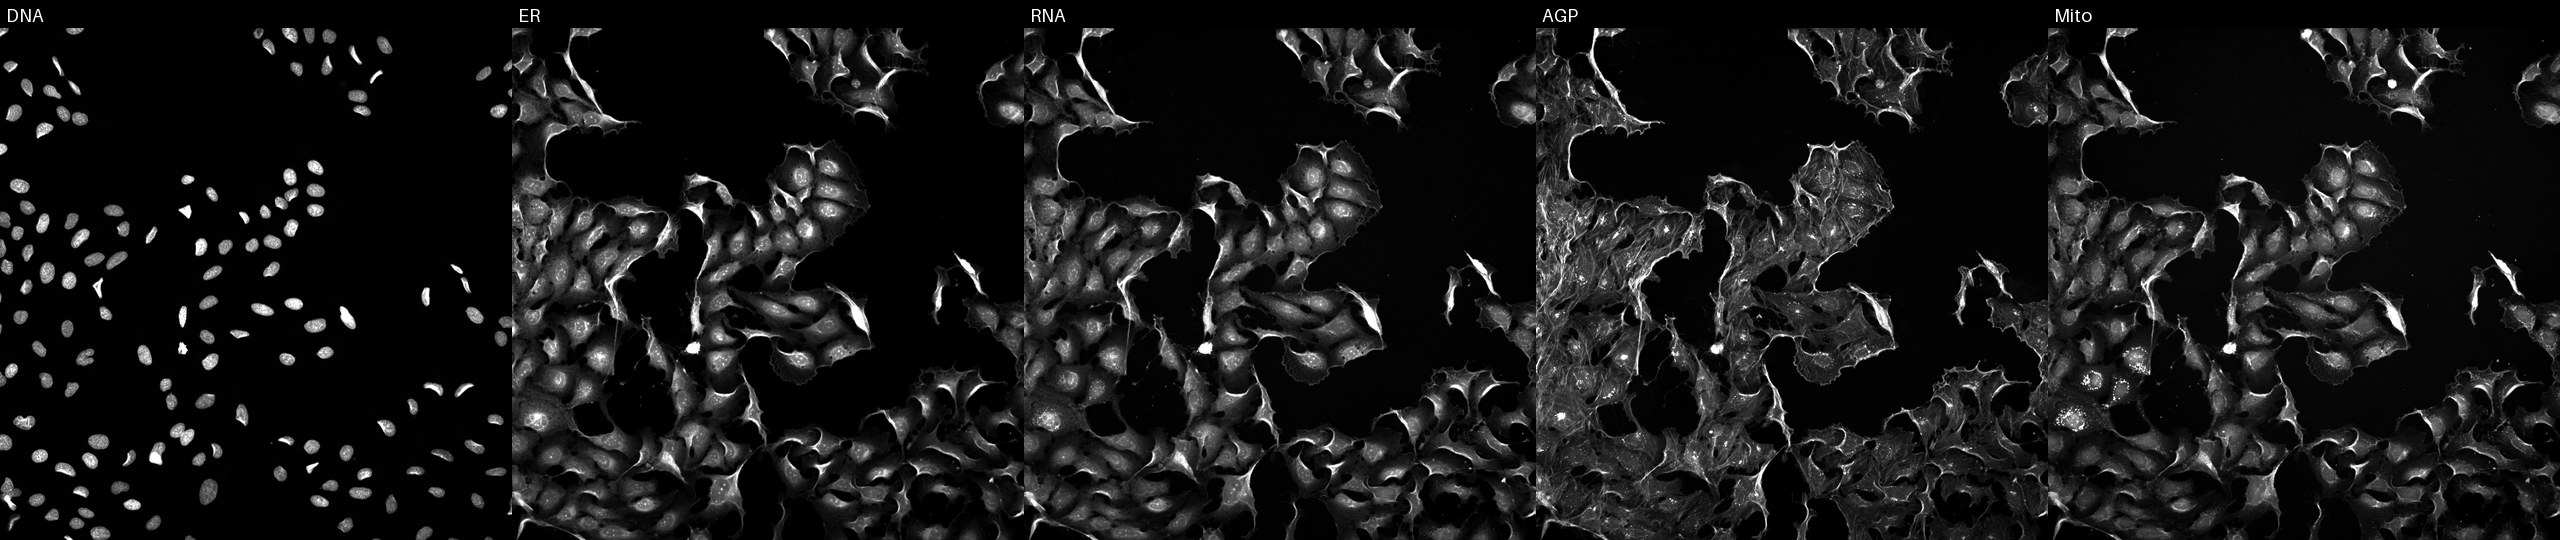
U2OS cells, Cell Painting assay, exposed to the positive-control compound FK-866 (JUMP id JCP2022_046054). The five panels, left to right, show DNA, ER, RNA, AGP, and Mito. Each panel is percentile-stretched 16-bit fluorescence.